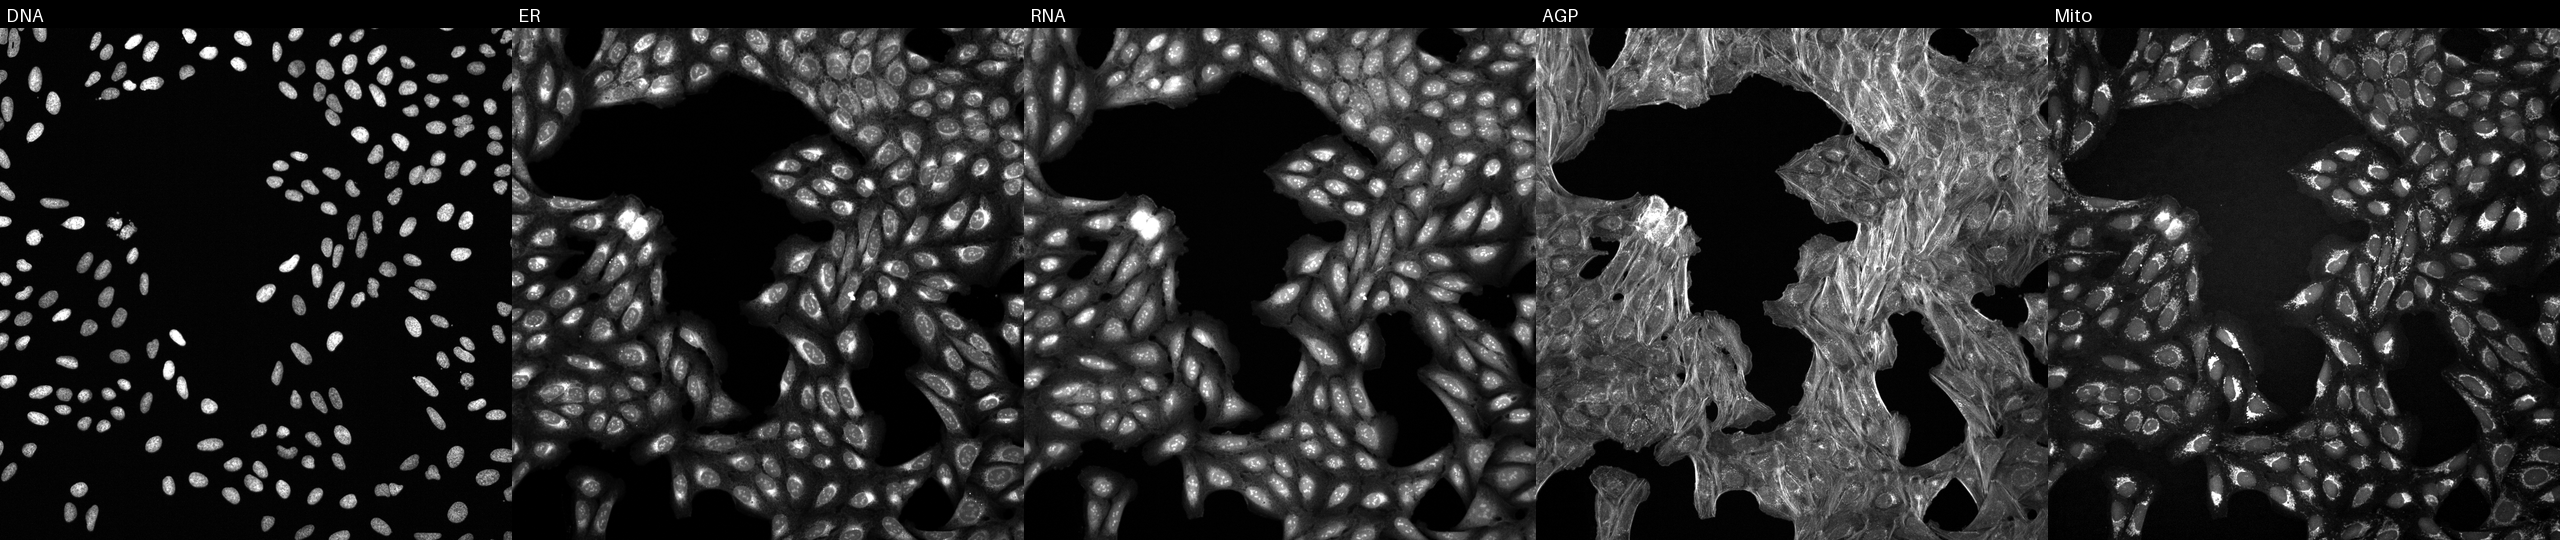
This image strip shows the five Cell Painting channels for a single field of U2OS cells exposed to a small-molecule compound (InChIKey XIRIWOQGETUMMZ-UHFFFAOYSA-N). From left to right: DNA, ER, RNA, AGP, and Mito. Source 6, plate 110000293083, well B03.